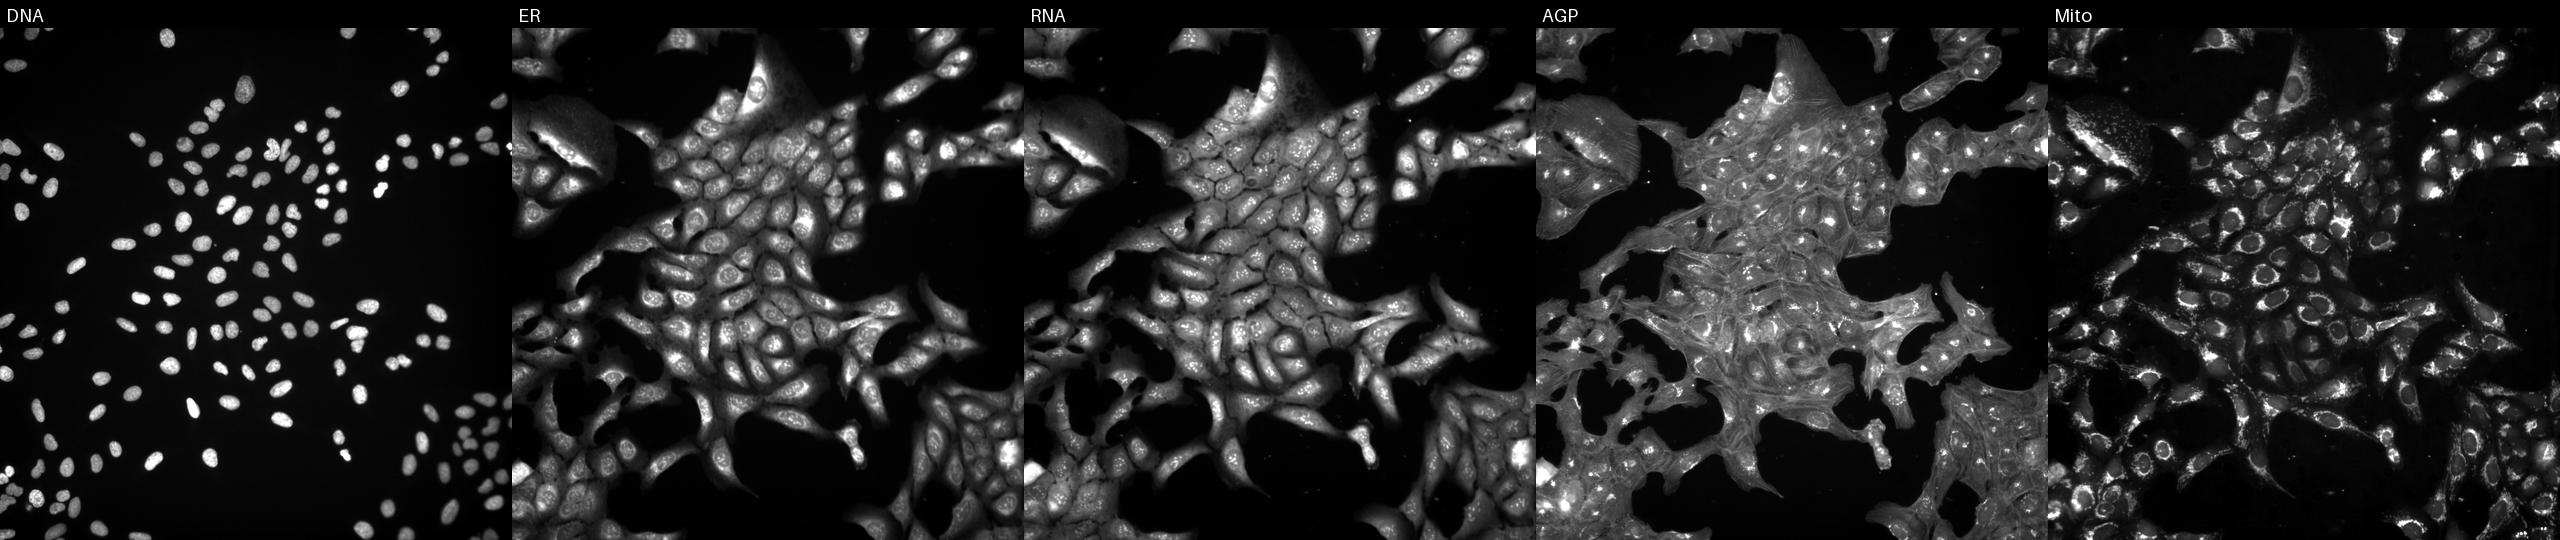
JUMP Cell Painting — TARGET2 plate. U2OS cells exposed to DMSO alone as a negative control (JUMP id JCP2022_033924). From left to right: DNA (nuclei); ER (endoplasmic reticulum); RNA (nucleoli and cytoplasmic RNA); AGP (actin cytoskeleton, Golgi, and plasma membrane); Mito (mitochondria).